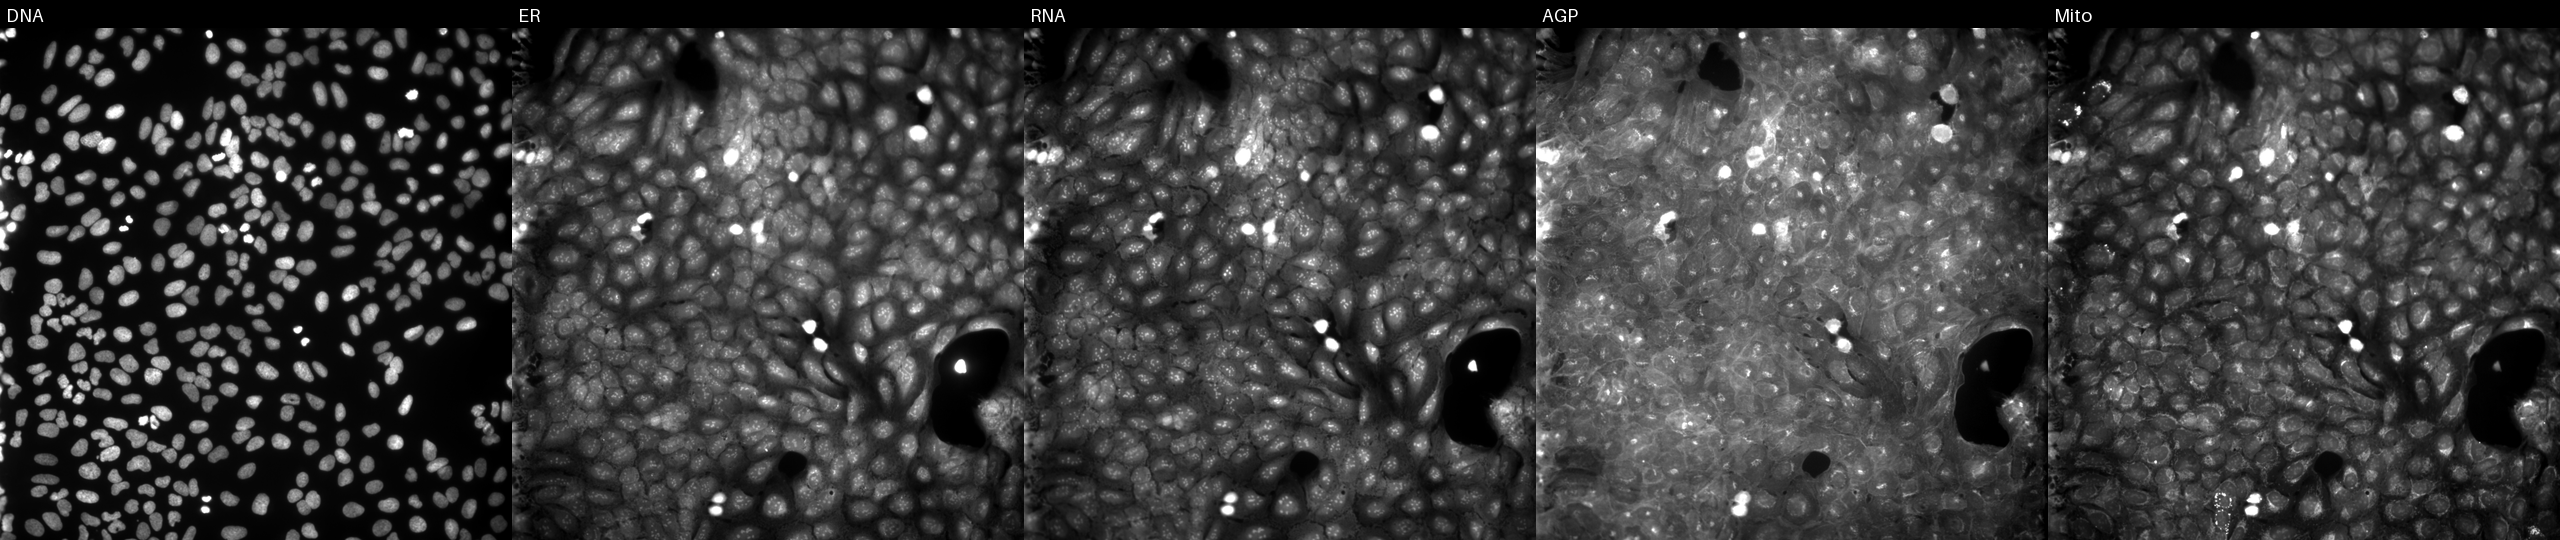
JUMP Cell Painting — COMPOUND plate. U2OS cells treated with a small-molecule compound (InChIKey RPDSJPMMXLLMAO-UHFFFAOYSA-N). From left to right: DNA (nuclei); ER (endoplasmic reticulum); RNA (nucleoli and cytoplasmic RNA); AGP (actin cytoskeleton, Golgi, and plasma membrane); Mito (mitochondria). Source 9, plate GR00003381, well Z12.